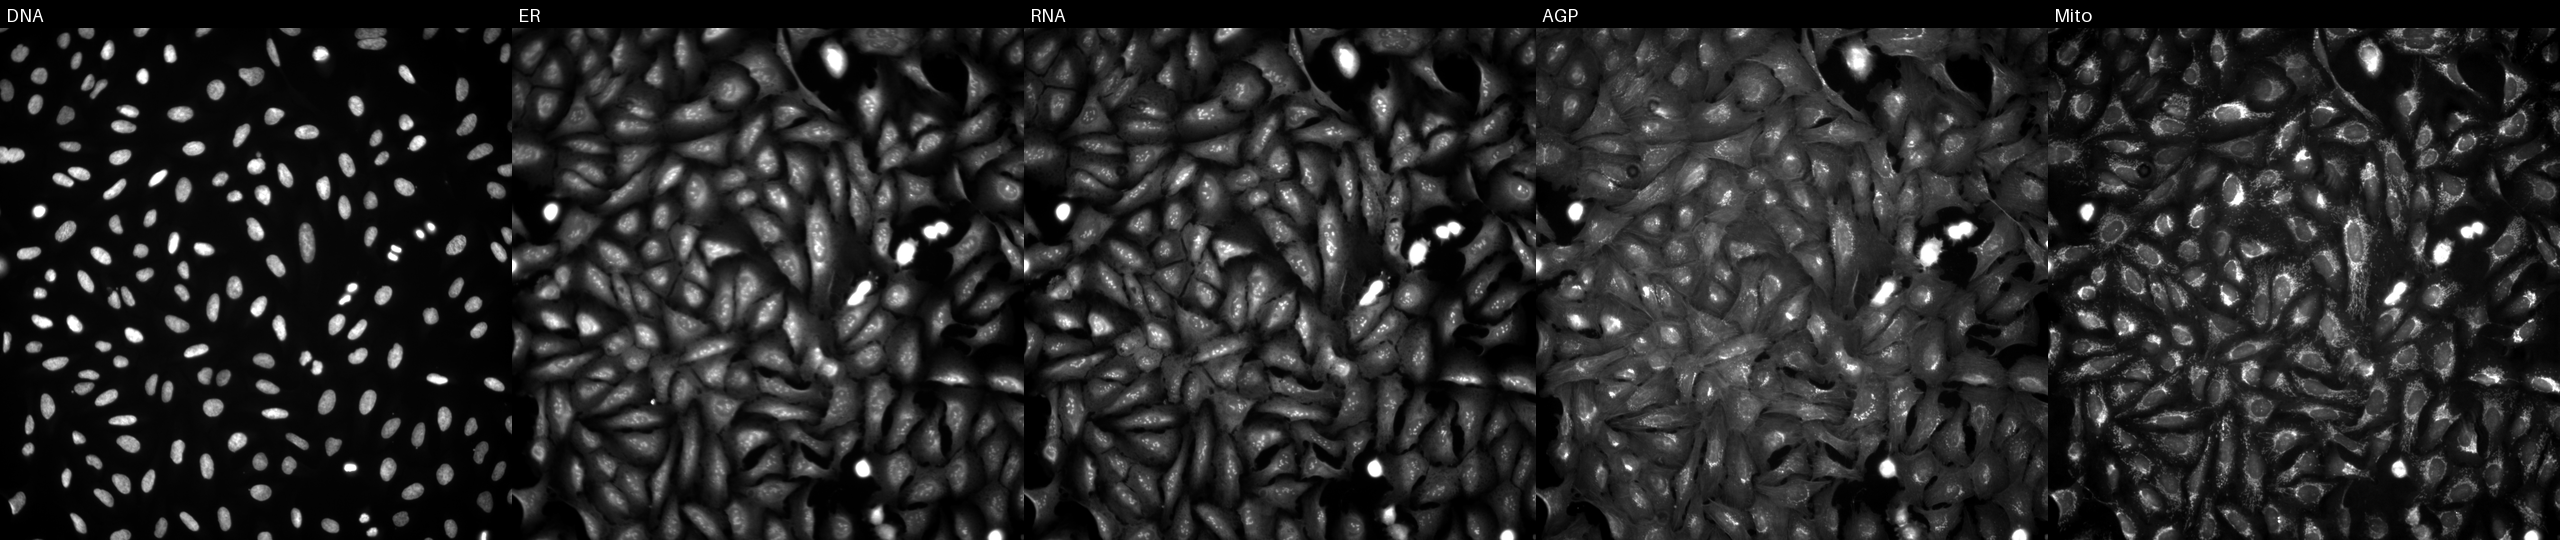
High-content fluorescence microscopy (Cell Painting). Cell line: U2OS. Perturbation: overexpressing MTUS1 via ORF transduction (JUMP id JCP2022_911523). Panels show, left to right, Hoechst 33342, concanavalin A, SYTO 14, phalloidin and WGA, MitoTracker. Source 4, plate BR00124787, well J06.